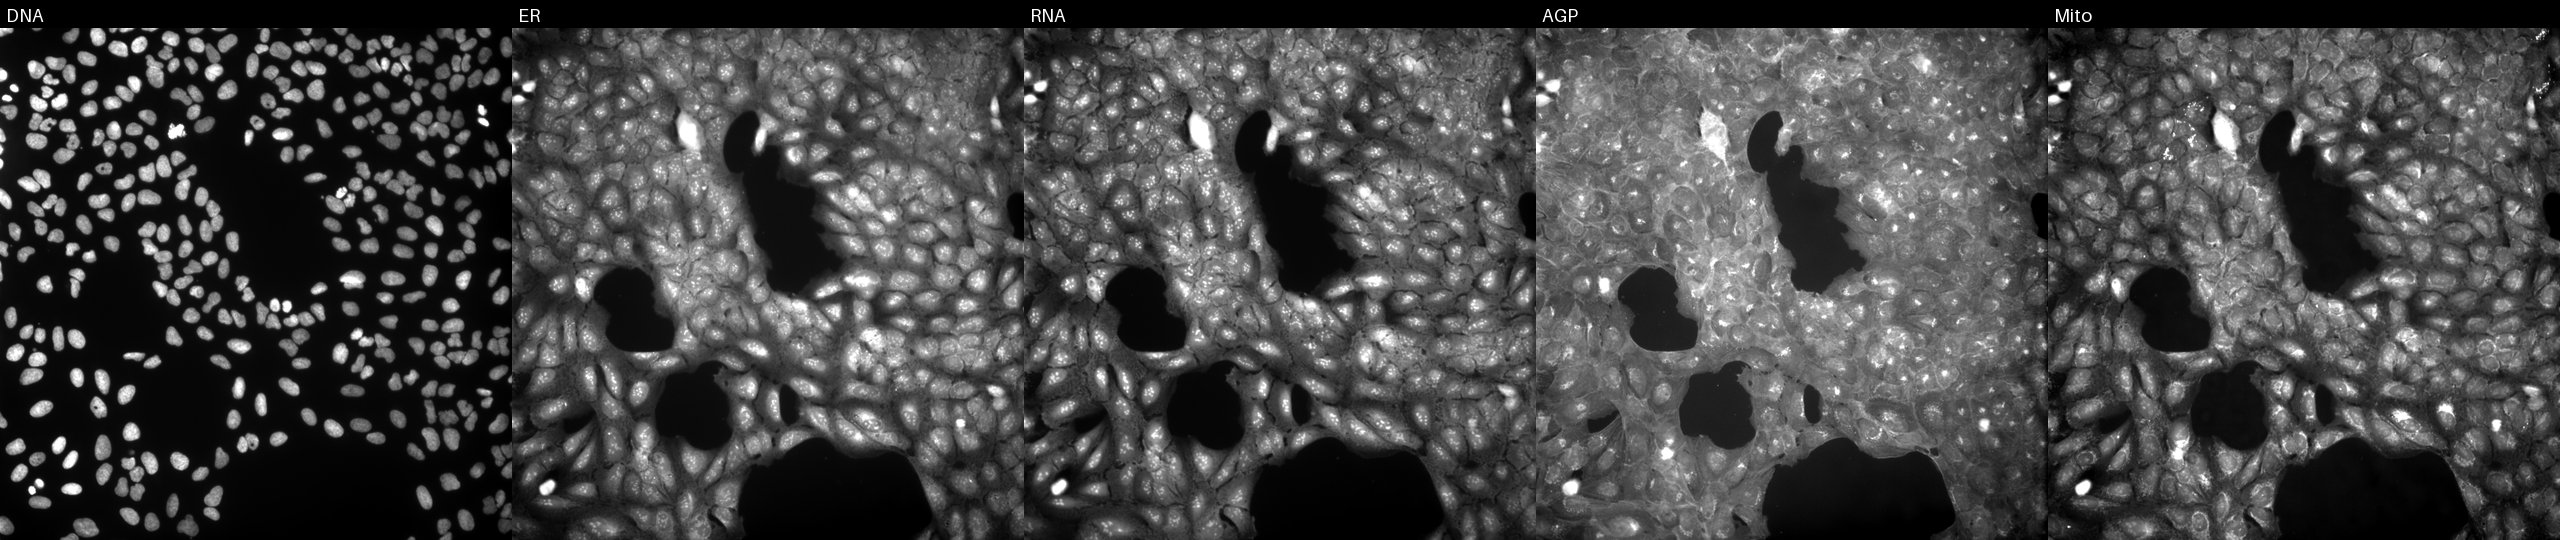
JUMP Cell Painting — COMPOUND plate. U2OS cells exposed to a small-molecule compound (JUMP id JCP2022_029094). The five panels, left to right, show DNA, ER, RNA, AGP, and Mito. Source 9, plate GR00003381, well N22.